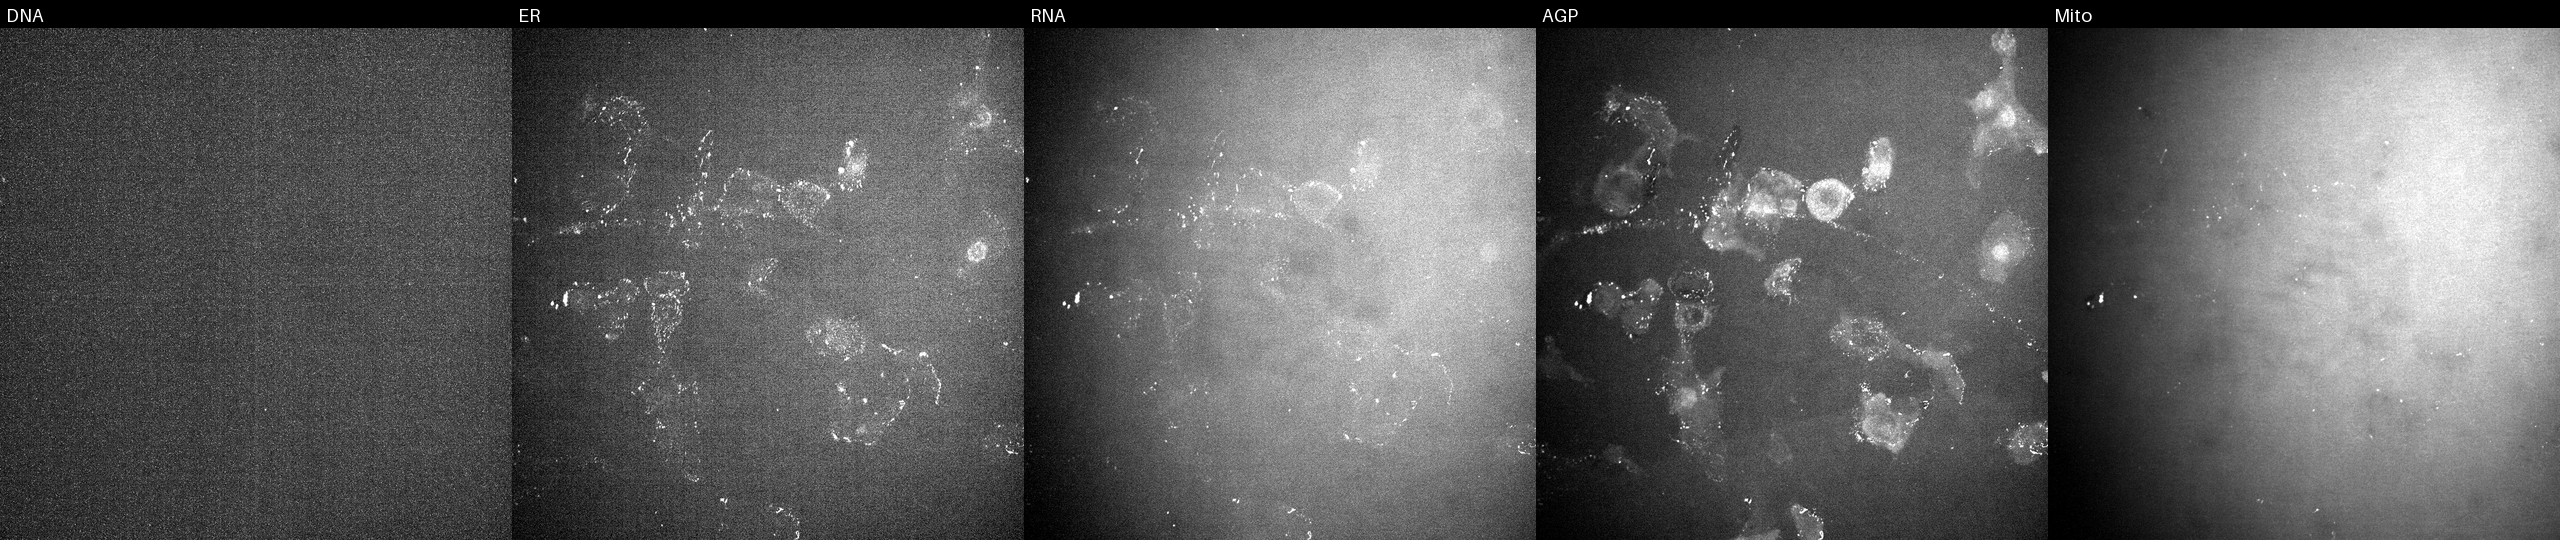
From left to right: DNA (nuclei); ER (endoplasmic reticulum); RNA (nucleoli and cytoplasmic RNA); AGP (actin cytoskeleton, Golgi, and plasma membrane); Mito (mitochondria). U2OS osteosarcoma cells treated with a small-molecule compound (InChIKey PKCYYPHSCUSQDK-UHFFFAOYSA-N) (JUMP id JCP2022_069131). Cell Painting assay, JUMP-CP dataset. Source 10, plate Dest210727-153003, well G18.